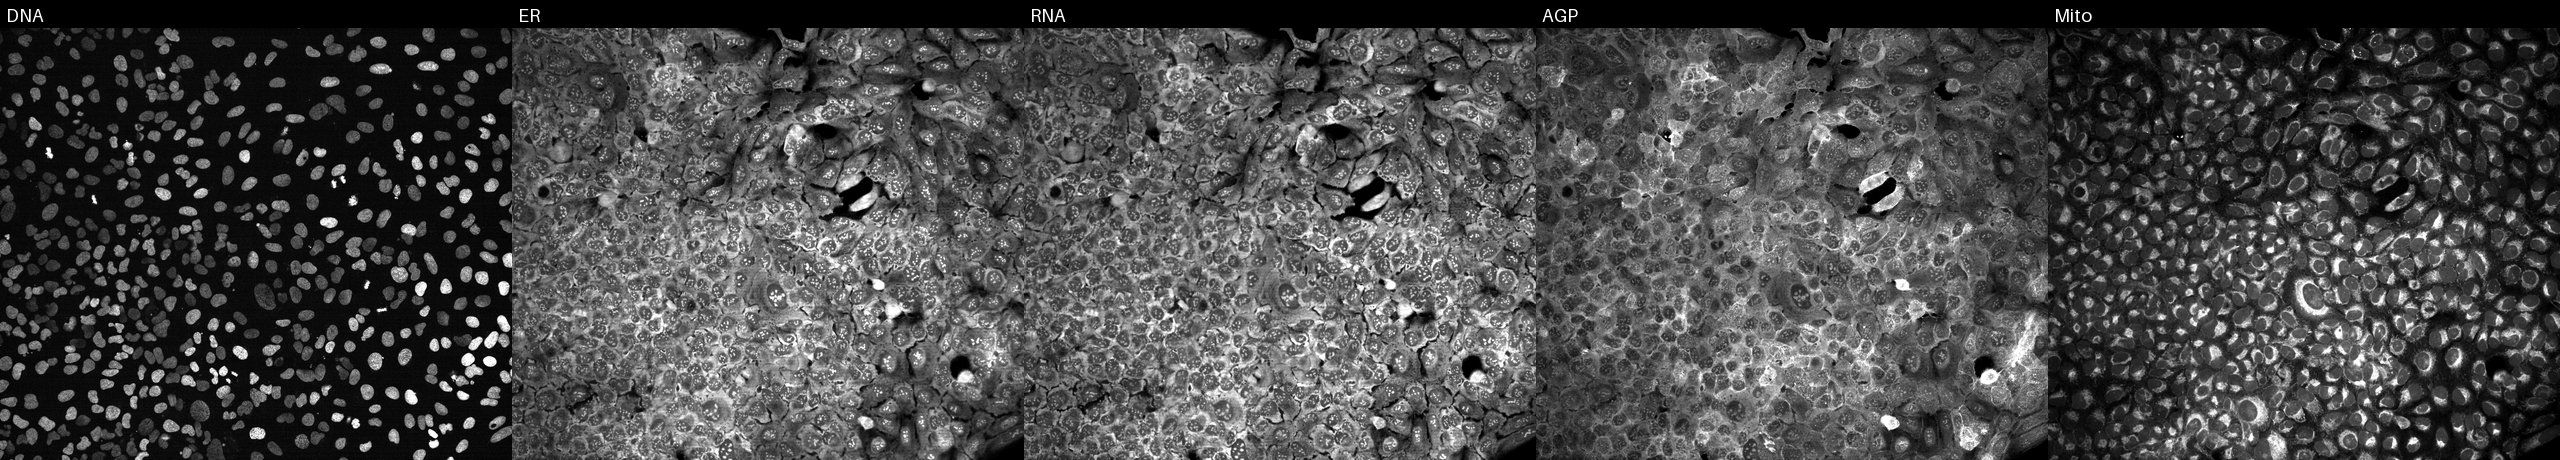
From left to right: DNA (nuclei); ER (endoplasmic reticulum); RNA (nucleoli and cytoplasmic RNA); AGP (actin cytoskeleton, Golgi, and plasma membrane); Mito (mitochondria). U2OS osteosarcoma cells following CRISPR knockout of ALB. Cell Painting assay, JUMP-CP dataset.